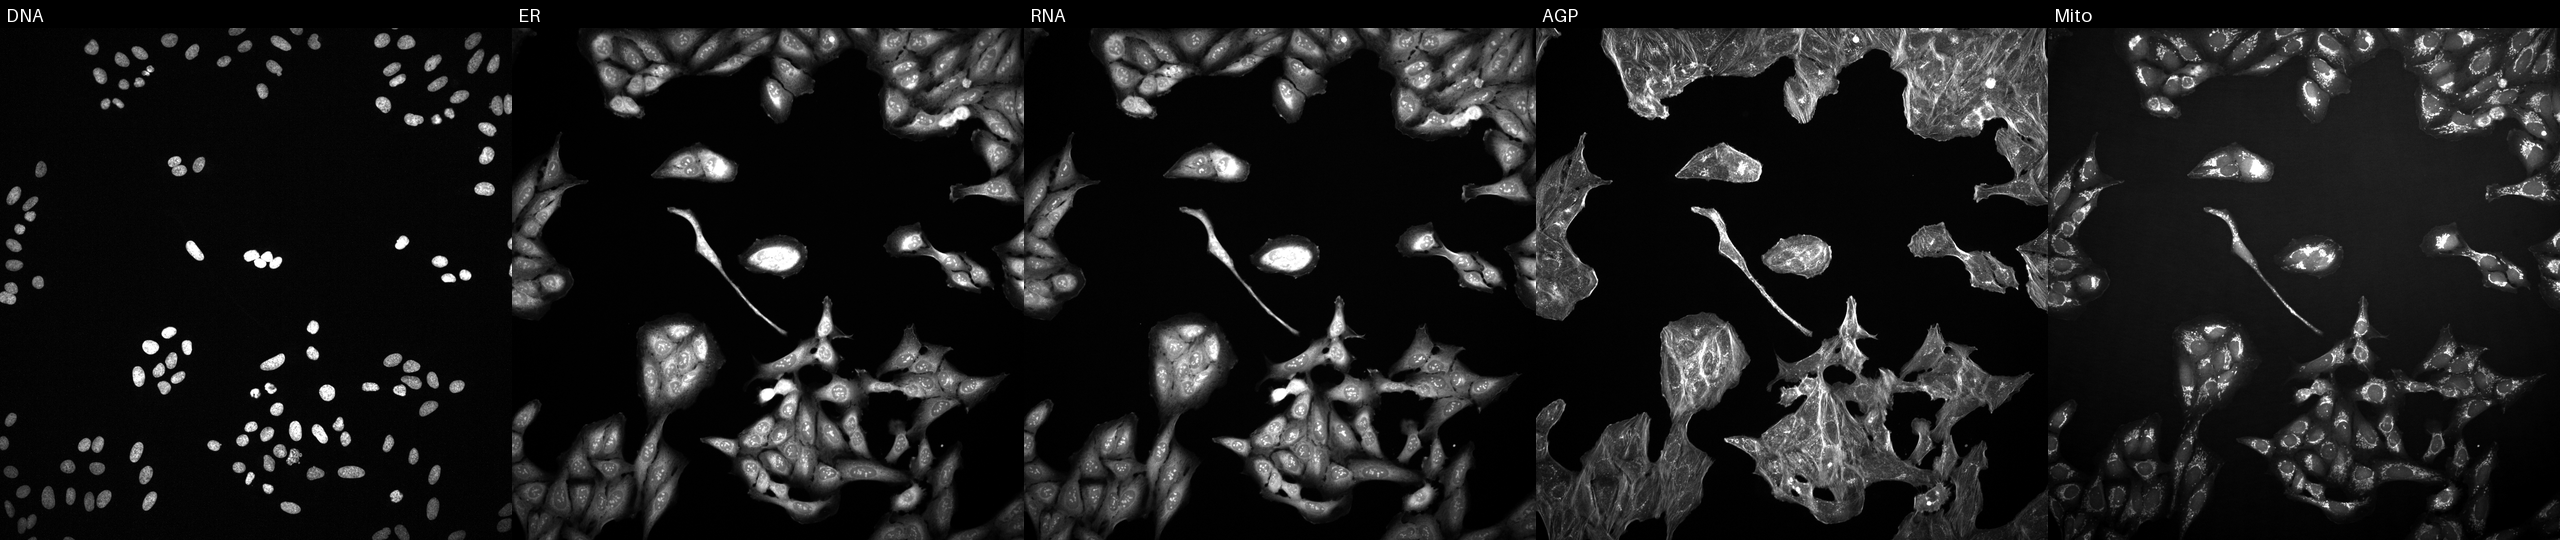
Channels (left→right): Hoechst 33342, concanavalin A, SYTO 14, phalloidin and WGA, MitoTracker. U2OS osteosarcoma cells exposed to a small-molecule compound (InChIKey CDJNNOJINJAXPV-UHFFFAOYSA-N). Cell Painting assay, JUMP-CP dataset.